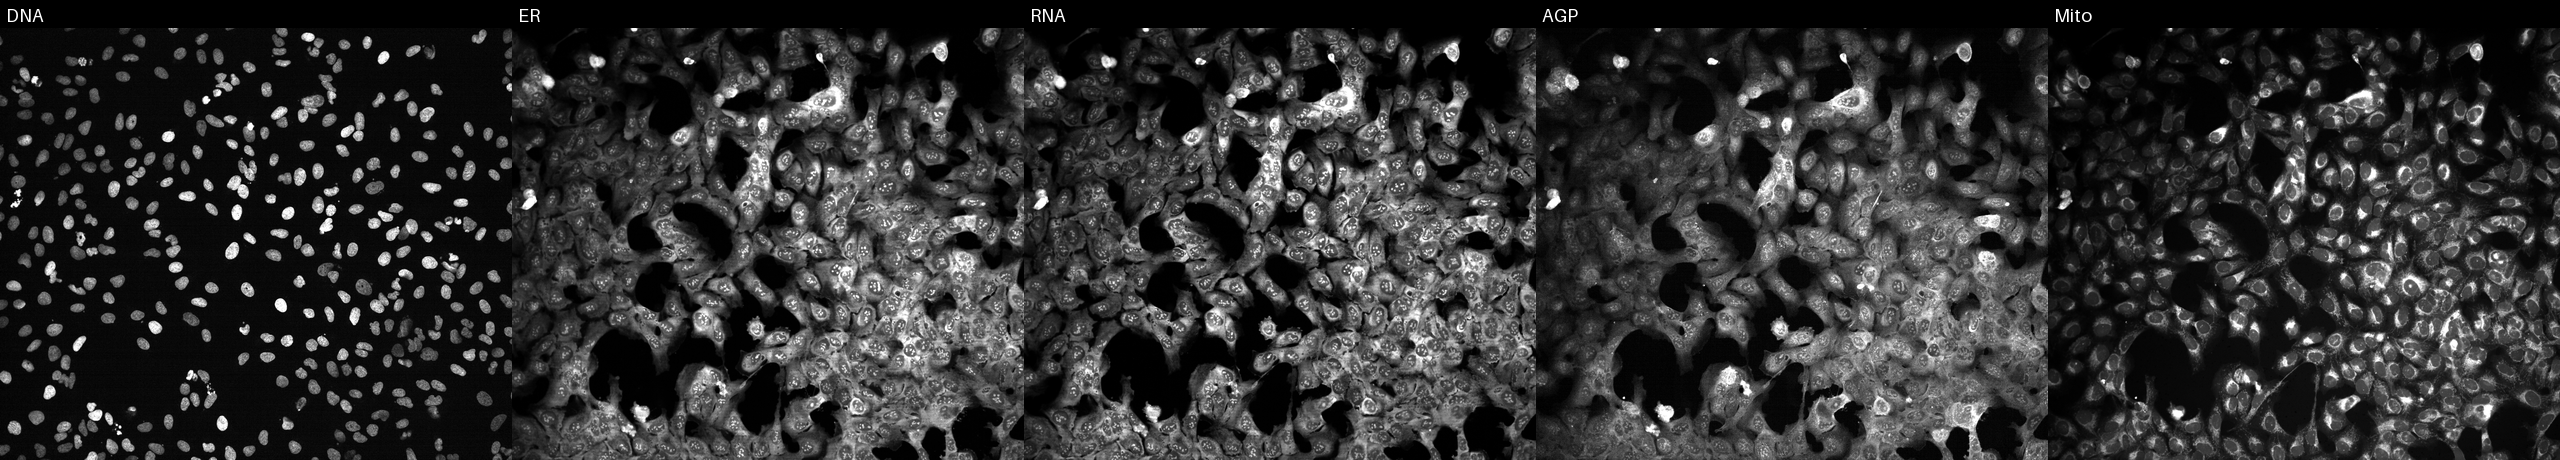
U2OS cells, Cell Painting assay, CRISPR-edited to disrupt ITGB5. The five panels, left to right, show Hoechst 33342, concanavalin A, SYTO 14, phalloidin and WGA, MitoTracker. Each panel is percentile-stretched 16-bit fluorescence. Source 13, plate CP-CC9-R4-03, well N19.